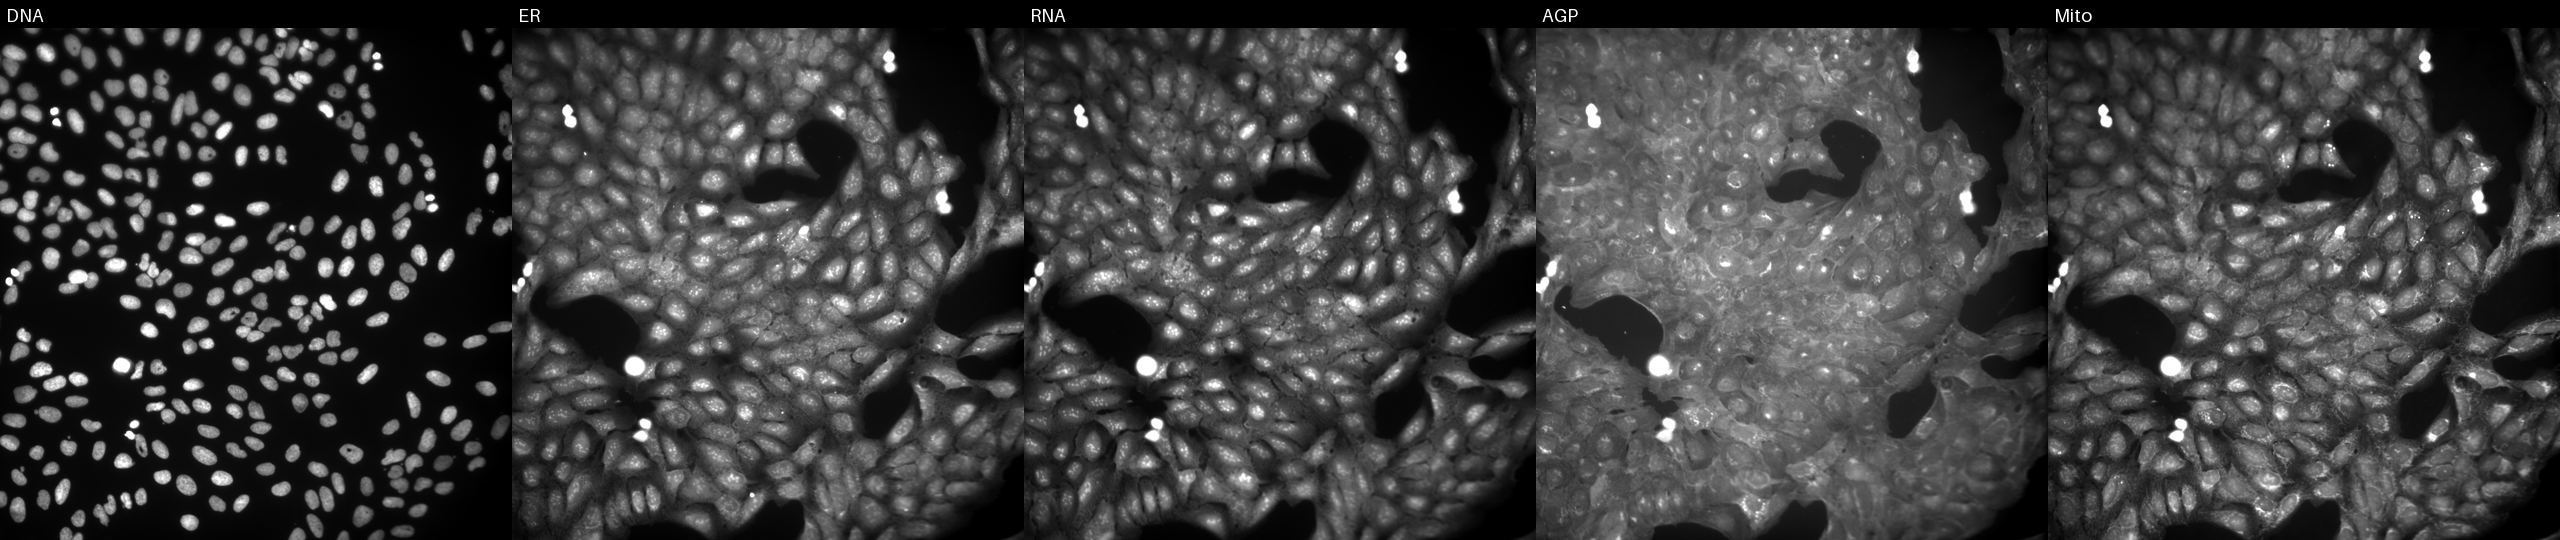
Panels show, left to right, Hoechst 33342, concanavalin A, SYTO 14, phalloidin and WGA, MitoTracker. U2OS osteosarcoma cells treated with a small-molecule compound (InChIKey BDHNDBUMWWYHMO-UHFFFAOYSA-N) (JUMP id JCP2022_005585). Cell Painting assay, JUMP-CP dataset.